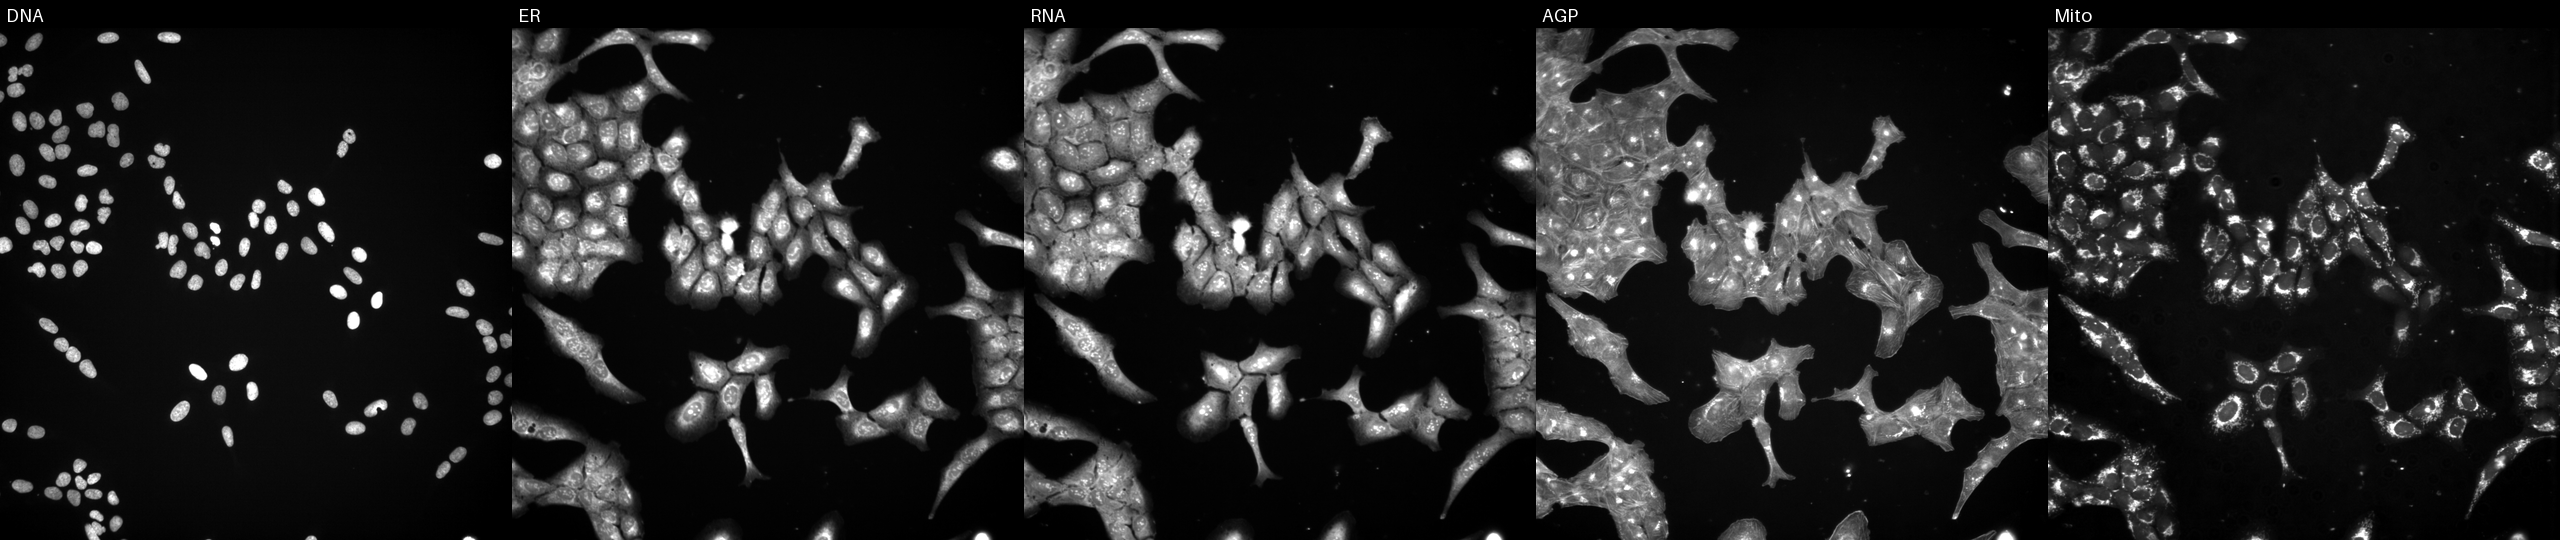
JUMP Cell Painting — COMPOUND plate. U2OS cells exposed to a small-molecule compound (JUMP id JCP2022_107770). Channels (left→right): DNA (nuclei); ER (endoplasmic reticulum); RNA (nucleoli and cytoplasmic RNA); AGP (actin cytoskeleton, Golgi, and plasma membrane); Mito (mitochondria). Source 3, plate BR5867b3, well E17.